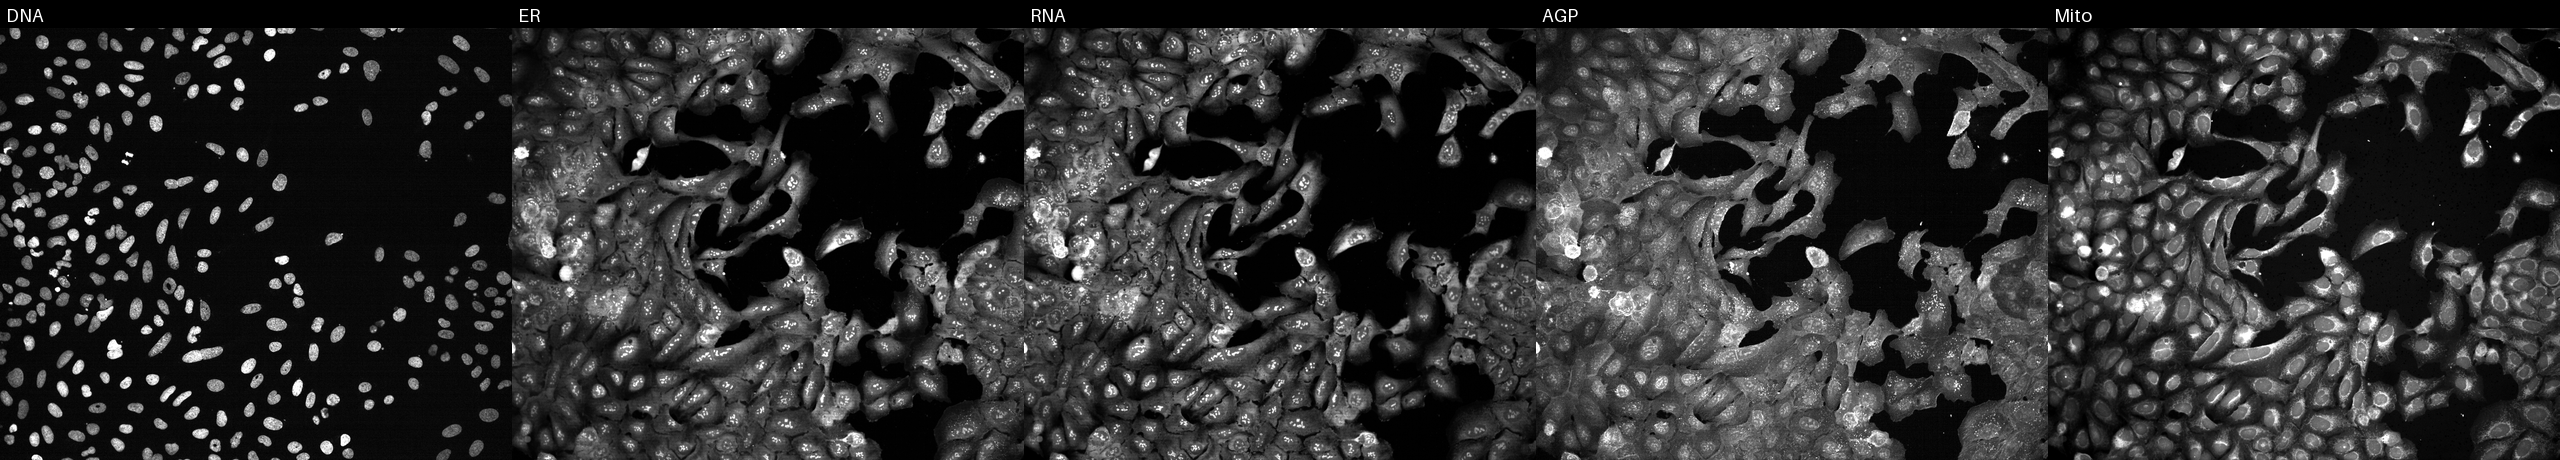
This image strip shows the five Cell Painting channels for a single field of U2OS cells with SLC1A4 knocked out by CRISPR (JUMP id JCP2022_806410). From left to right: Hoechst 33342, concanavalin A, SYTO 14, phalloidin and WGA, MitoTracker. Source 13, plate CP-CC9-R5-01, well I20.